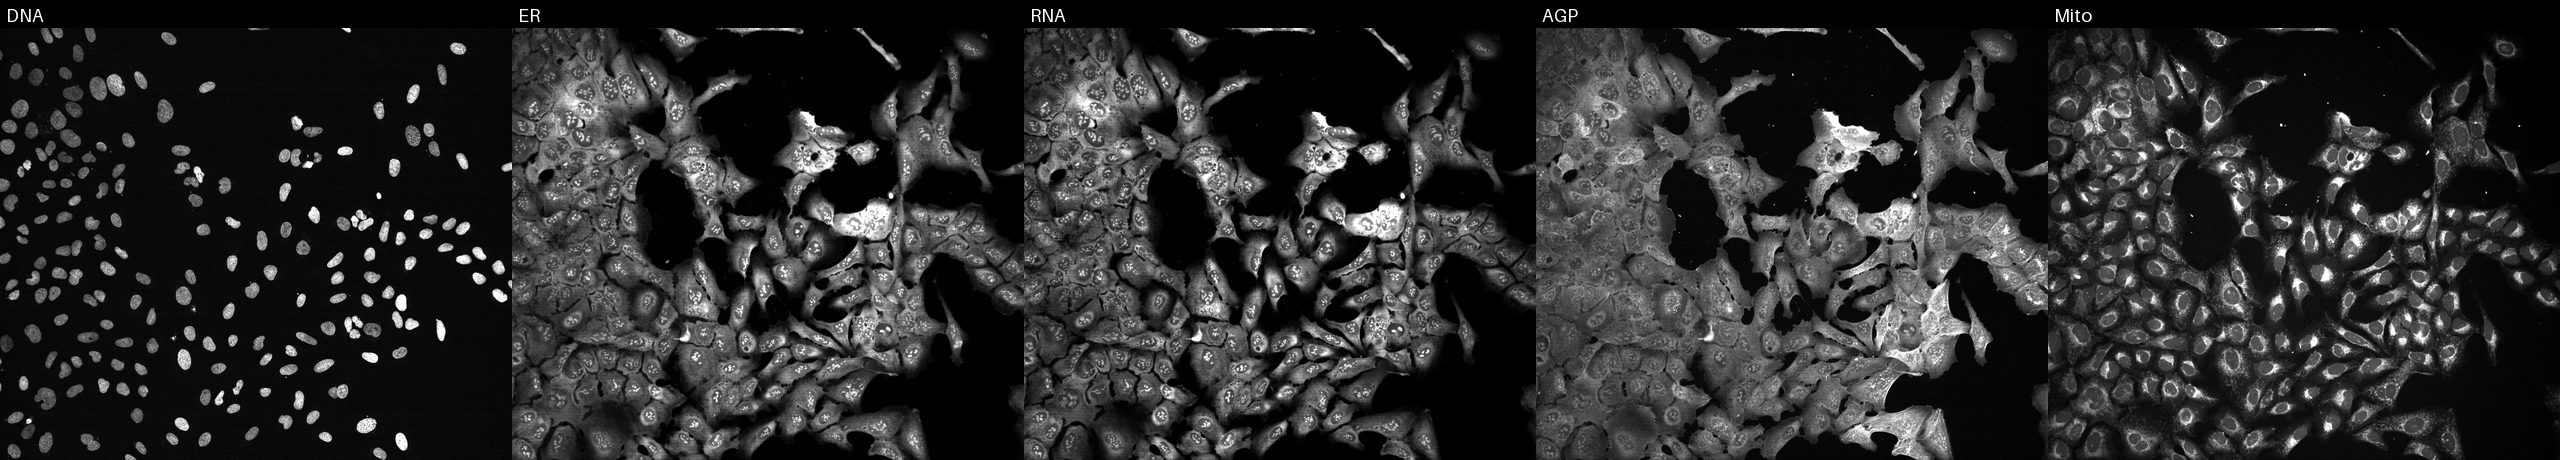
JUMP Cell Painting — CRISPR plate. U2OS cells following CRISPR knockout of TDO2 (JUMP id JCP2022_807011). Channels (left→right): DNA (nuclei); ER (endoplasmic reticulum); RNA (nucleoli and cytoplasmic RNA); AGP (actin cytoskeleton, Golgi, and plasma membrane); Mito (mitochondria).